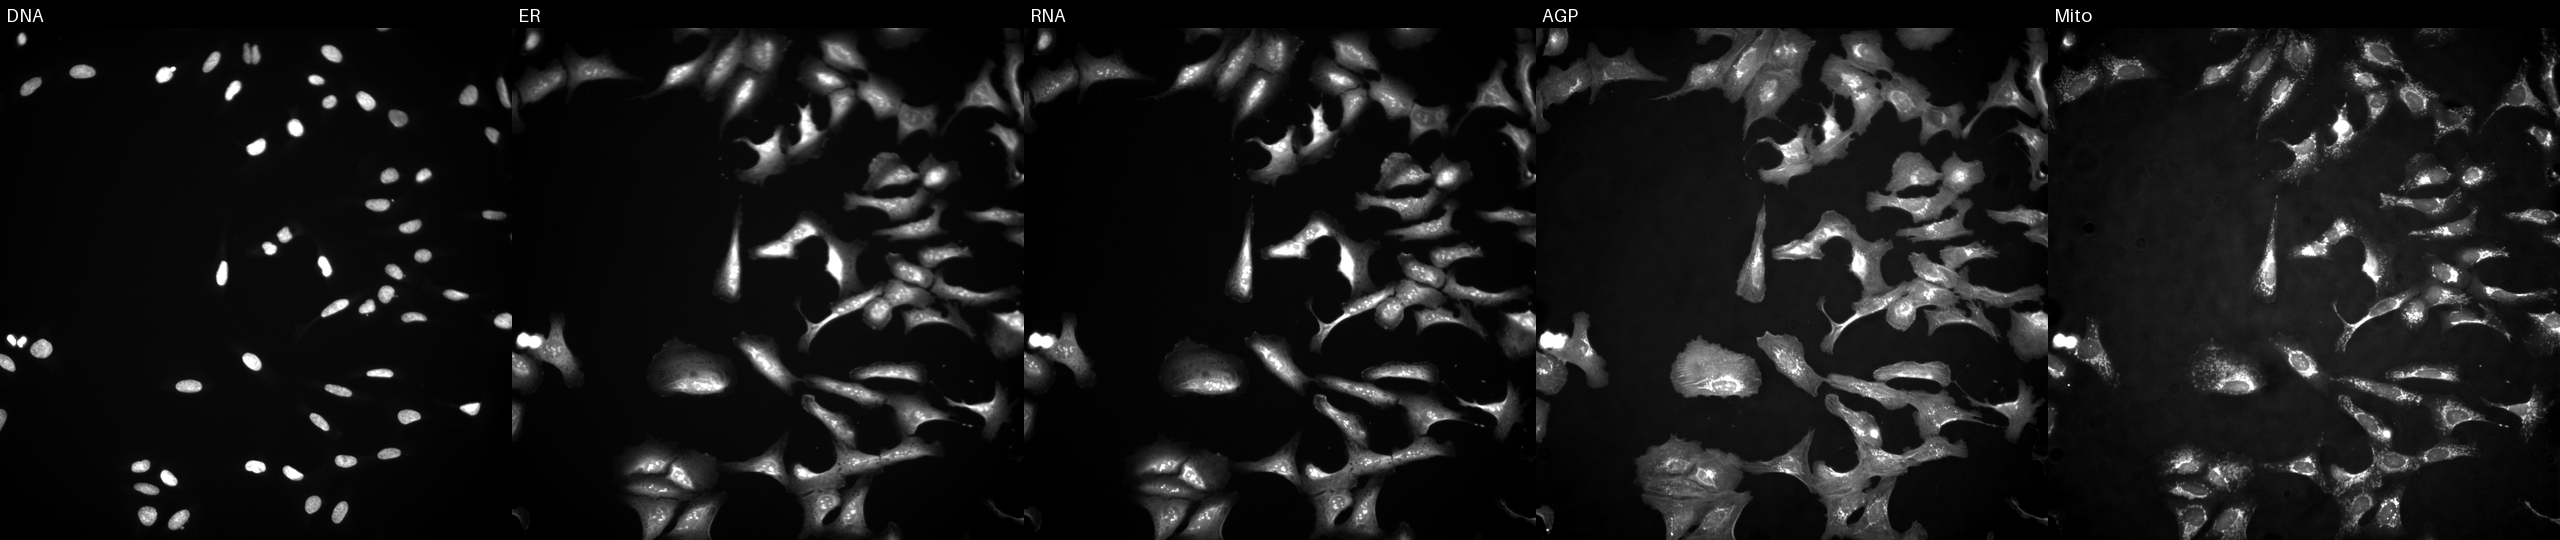
Five-channel Cell Painting image of U2OS cells with E2F3 overexpressed (ORF) (JUMP id JCP2022_910058). The five panels, left to right, show Hoechst 33342, concanavalin A, SYTO 14, phalloidin and WGA, MitoTracker.